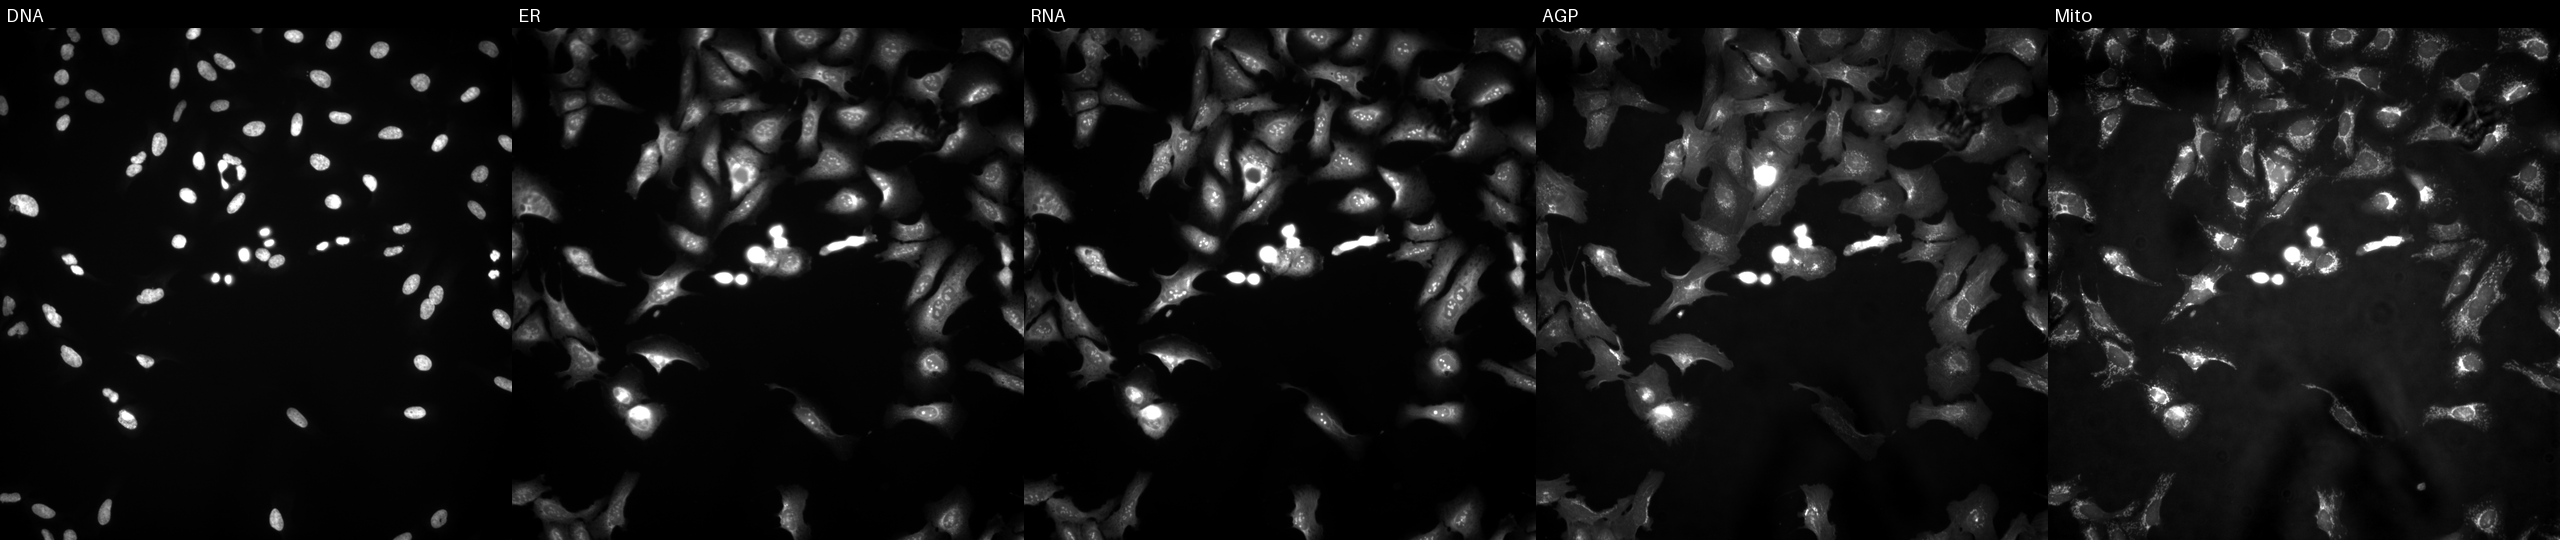
JUMP Cell Painting — ORF plate. U2OS cells overexpressing PCDHGC3 via ORF transduction (JUMP id JCP2022_914515). Channels (left→right): DNA (nuclei); ER (endoplasmic reticulum); RNA (nucleoli and cytoplasmic RNA); AGP (actin cytoskeleton, Golgi, and plasma membrane); Mito (mitochondria). Source 4, plate BR00121543, well G05.